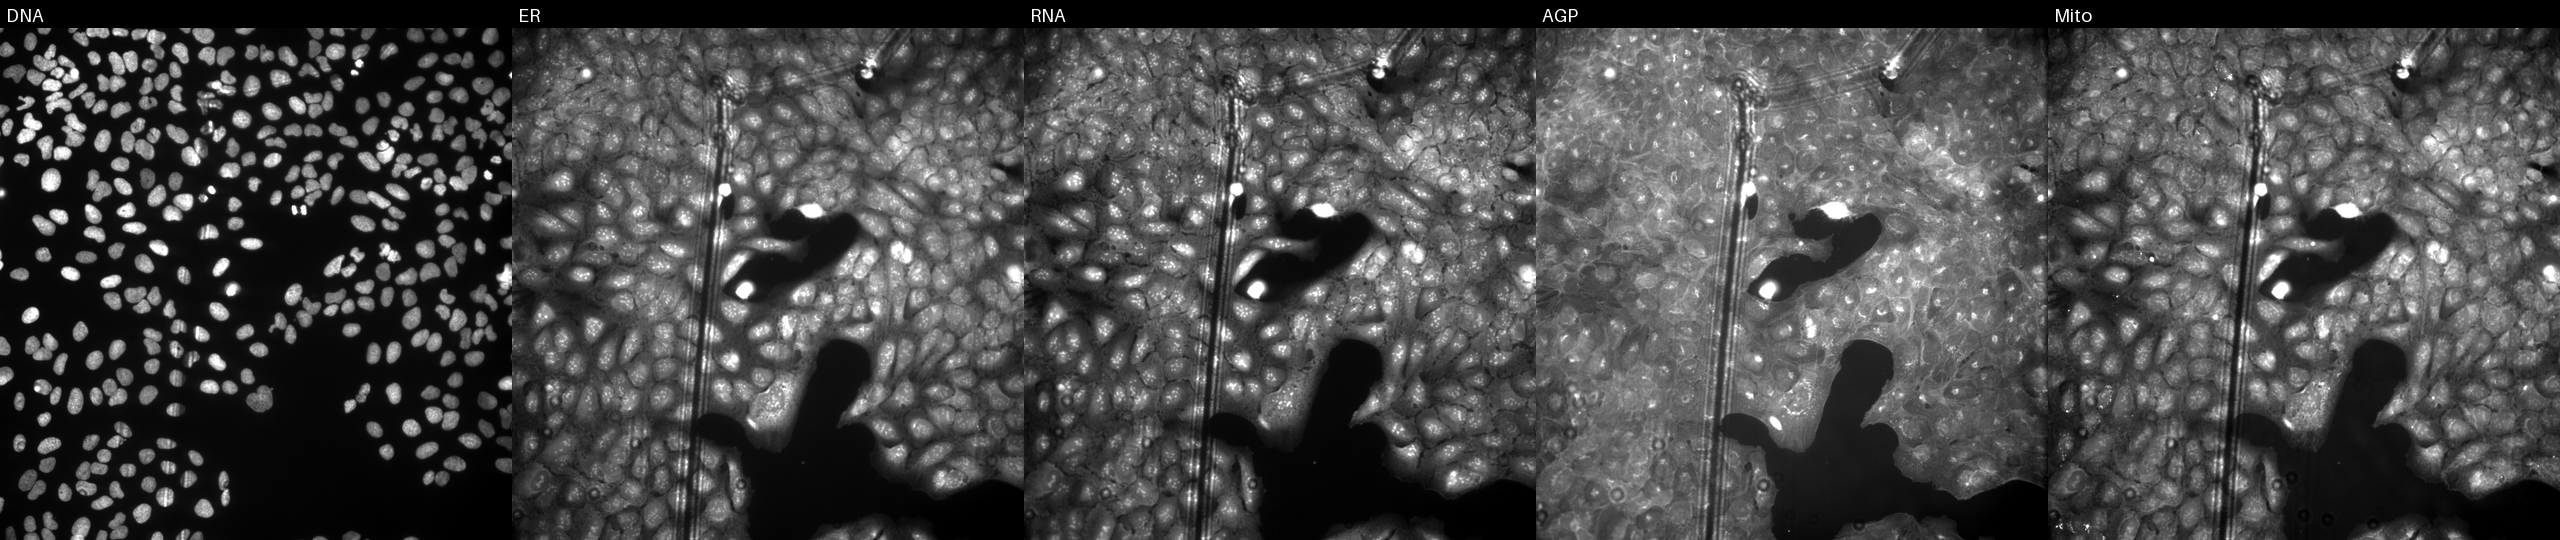
This image strip shows the five Cell Painting channels for a single field of U2OS cells treated with DMSO vehicle only (negative control) (JUMP id JCP2022_033924). Channels (left→right): DNA, ER, RNA, AGP, and Mito. Source 9, plate GR00003382, well N23.